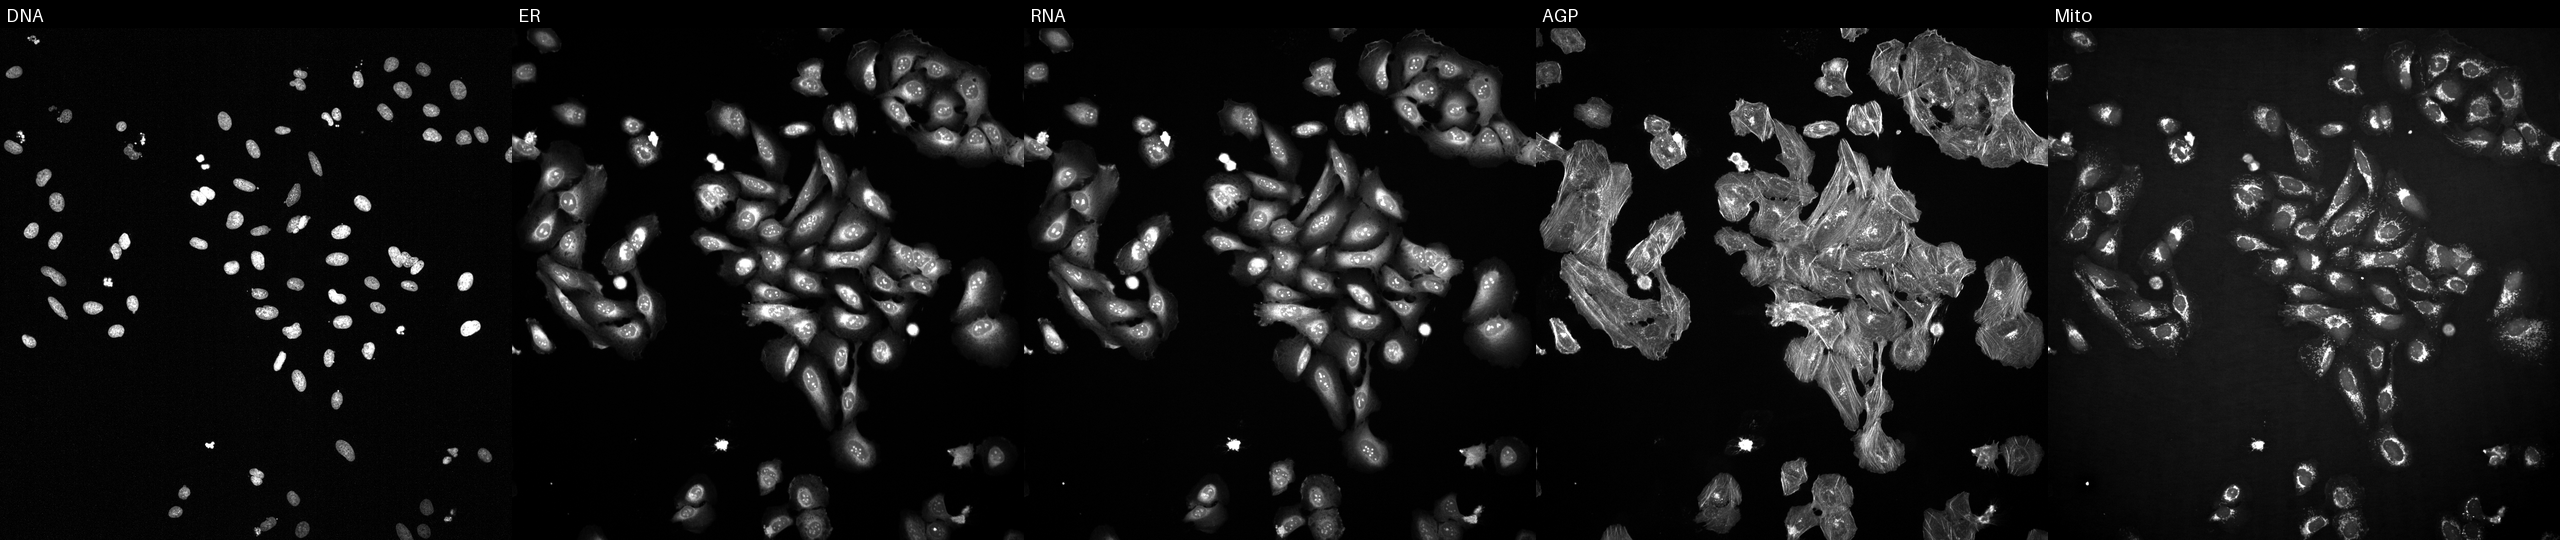
From left to right: DNA (nuclei); ER (endoplasmic reticulum); RNA (nucleoli and cytoplasmic RNA); AGP (actin cytoskeleton, Golgi, and plasma membrane); Mito (mitochondria). U2OS osteosarcoma cells treated with TC-S-7004 (positive-control compound). Cell Painting assay, JUMP-CP dataset. Source 2, plate 1053601763, well H01.